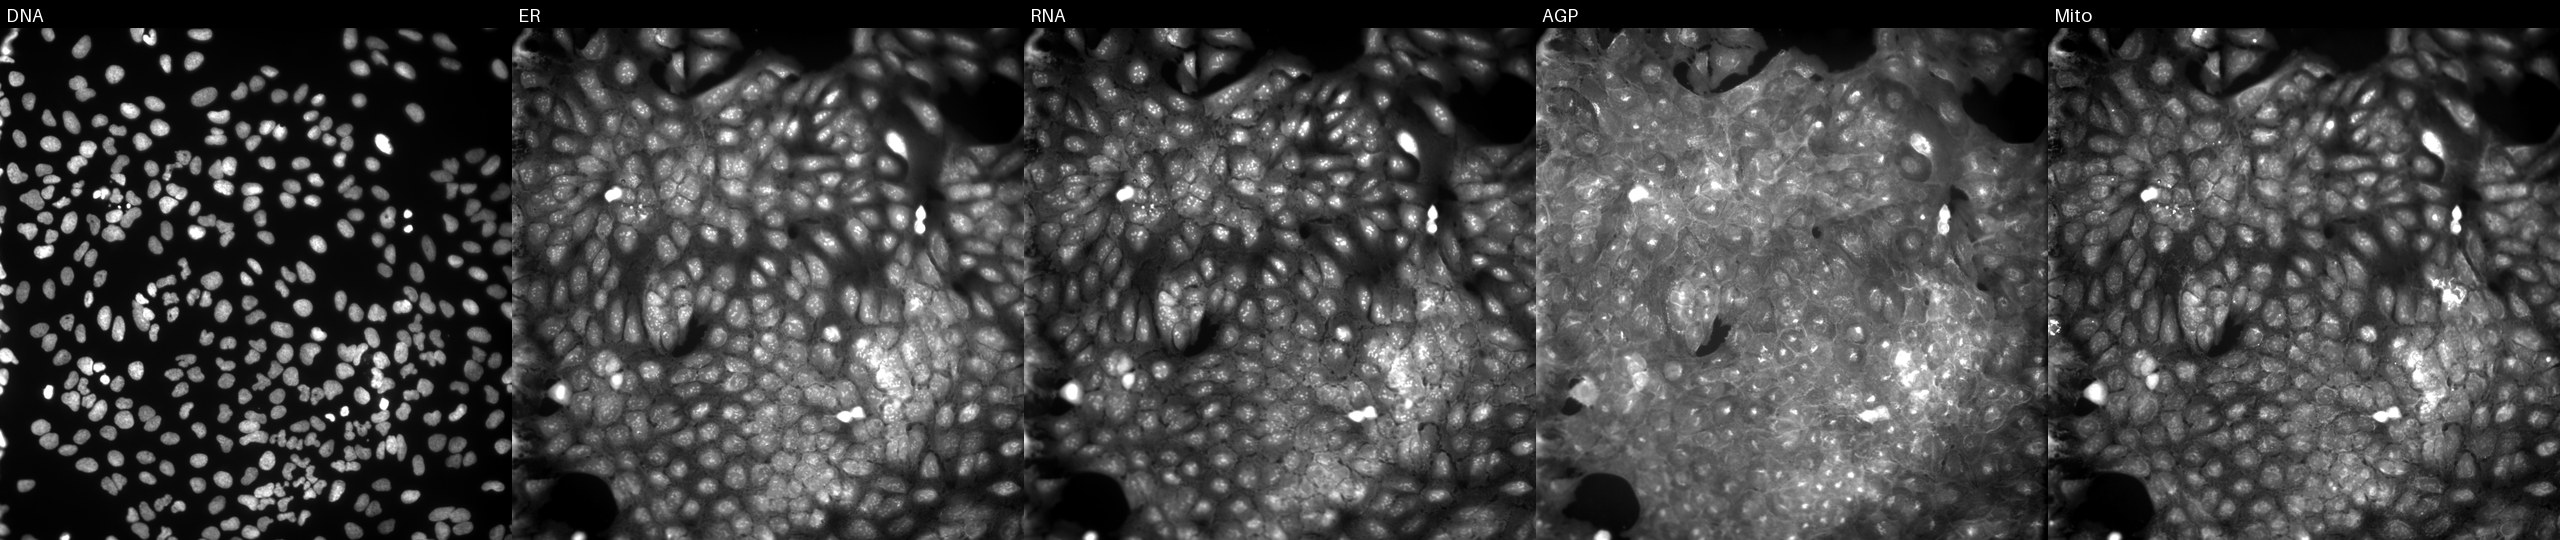
Panels show, left to right, Hoechst 33342, concanavalin A, SYTO 14, phalloidin and WGA, MitoTracker. U2OS osteosarcoma cells perturbed with a small-molecule compound. Cell Painting assay, JUMP-CP dataset.